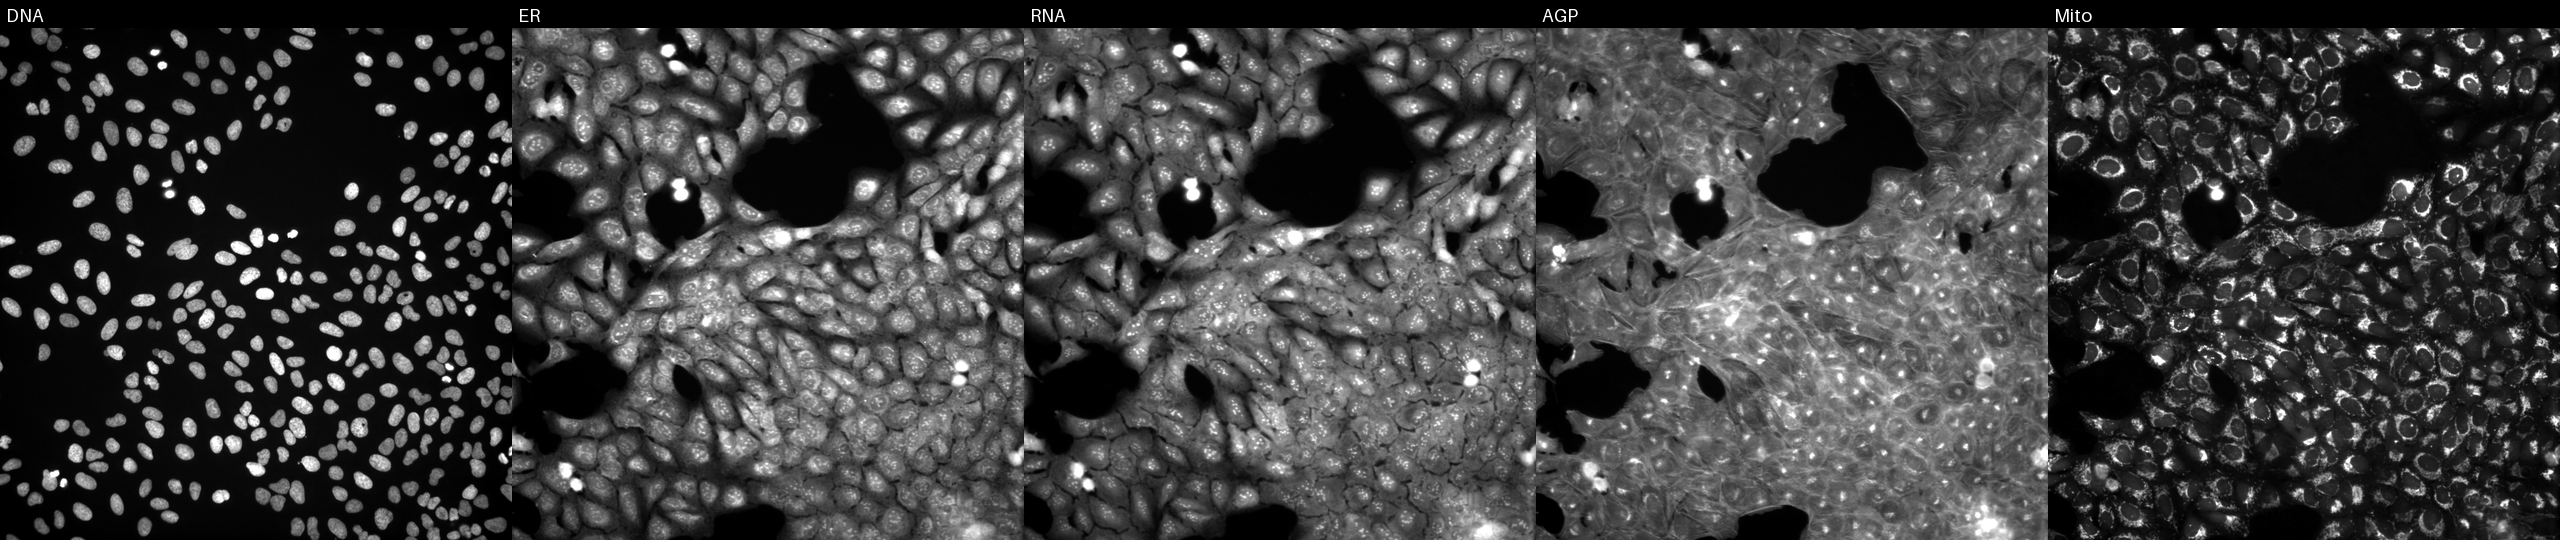
U2OS cells, Cell Painting assay, exposed to DMSO alone as a negative control (JUMP id JCP2022_033924). The five panels, left to right, show Hoechst 33342, concanavalin A, SYTO 14, phalloidin and WGA, MitoTracker. Each panel is percentile-stretched 16-bit fluorescence. Source 3, plate JCPQC051, well M10.